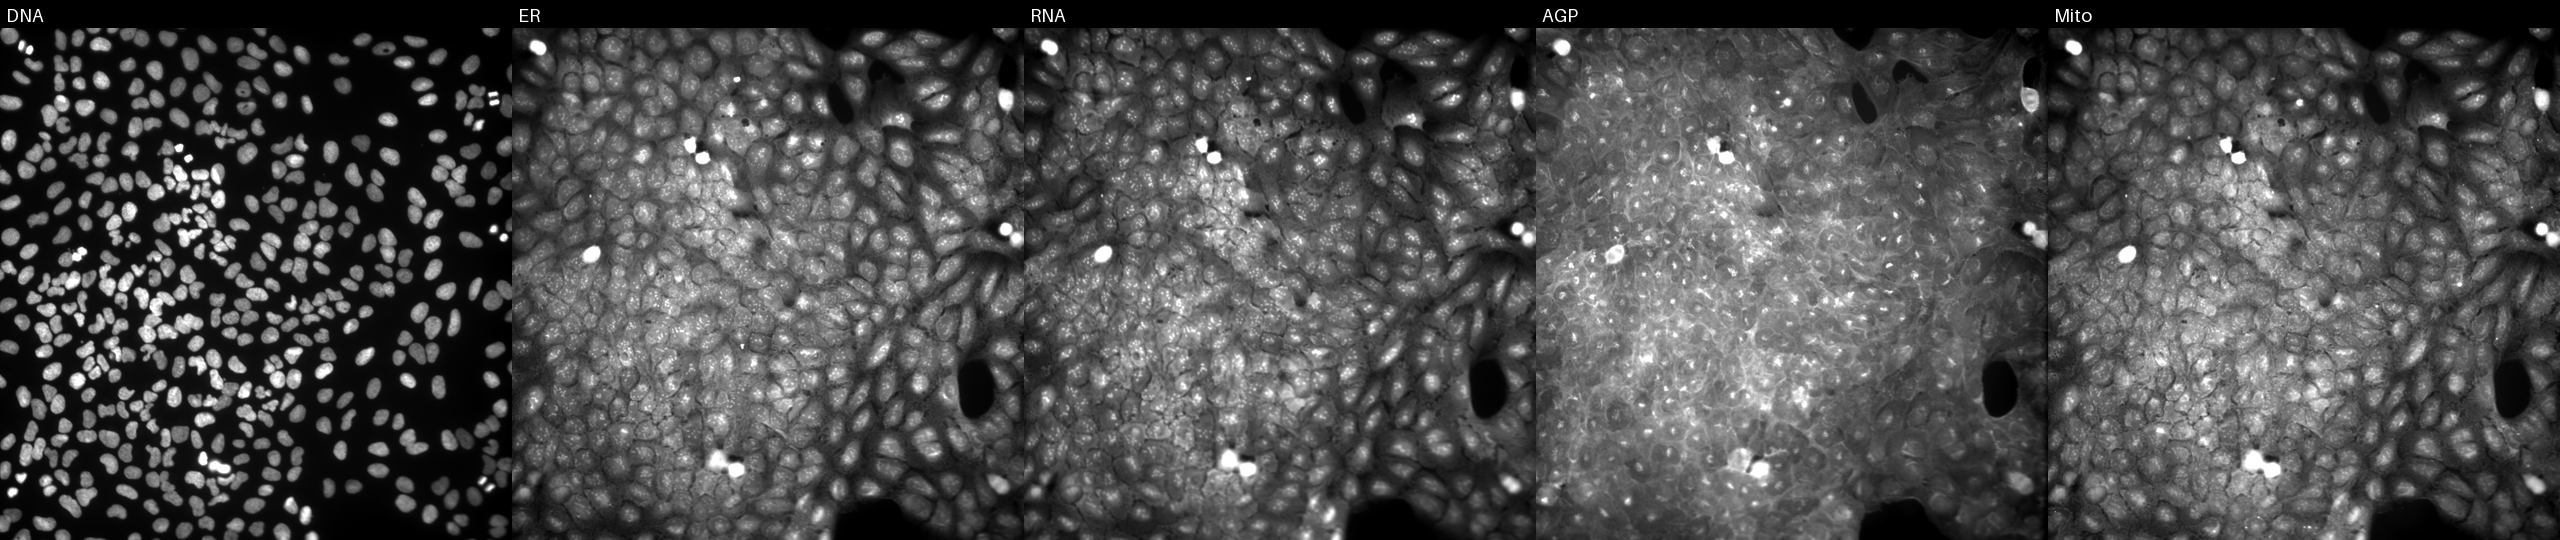
Five-channel Cell Painting image of U2OS cells perturbed with a small-molecule compound (InChIKey NPCOTIACINKFRE-UHFFFAOYSA-N) (JUMP id JCP2022_060457). From left to right: DNA, ER, RNA, AGP, and Mito.